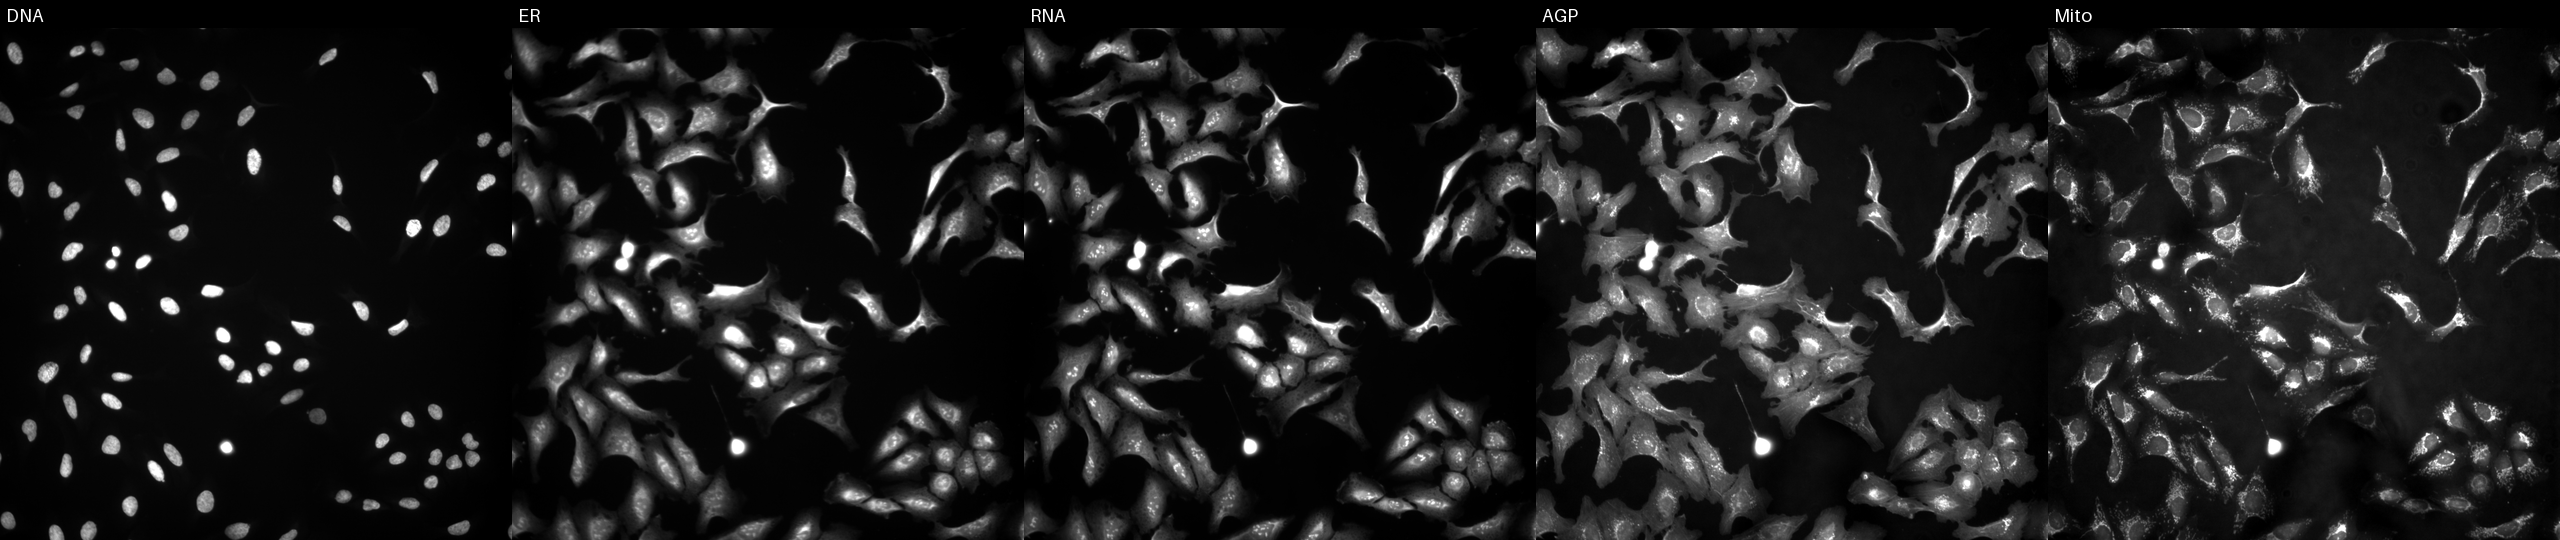
Five-channel Cell Painting image of U2OS cells transduced with an ORF construct for USPL1 (JUMP id JCP2022_907075). Channels (left→right): Hoechst 33342, concanavalin A, SYTO 14, phalloidin and WGA, MitoTracker.